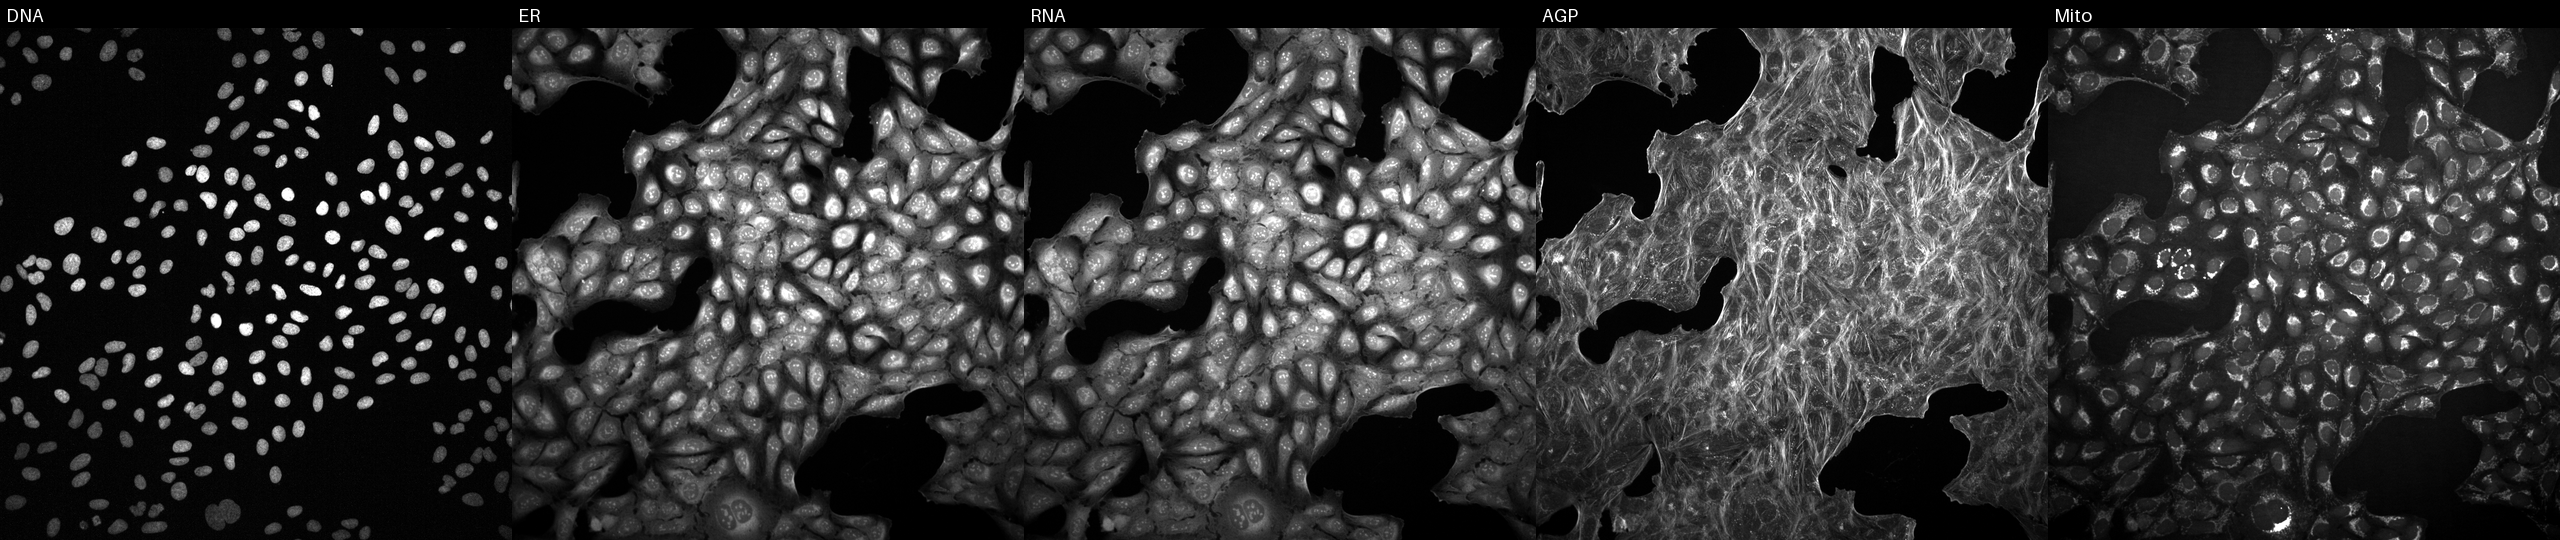
This image strip shows the five Cell Painting channels for a single field of U2OS cells treated with a small-molecule compound (InChIKey GDMOZVCHBMYMDM-UHFFFAOYSA-N). From left to right: Hoechst 33342, concanavalin A, SYTO 14, phalloidin and WGA, MitoTracker.